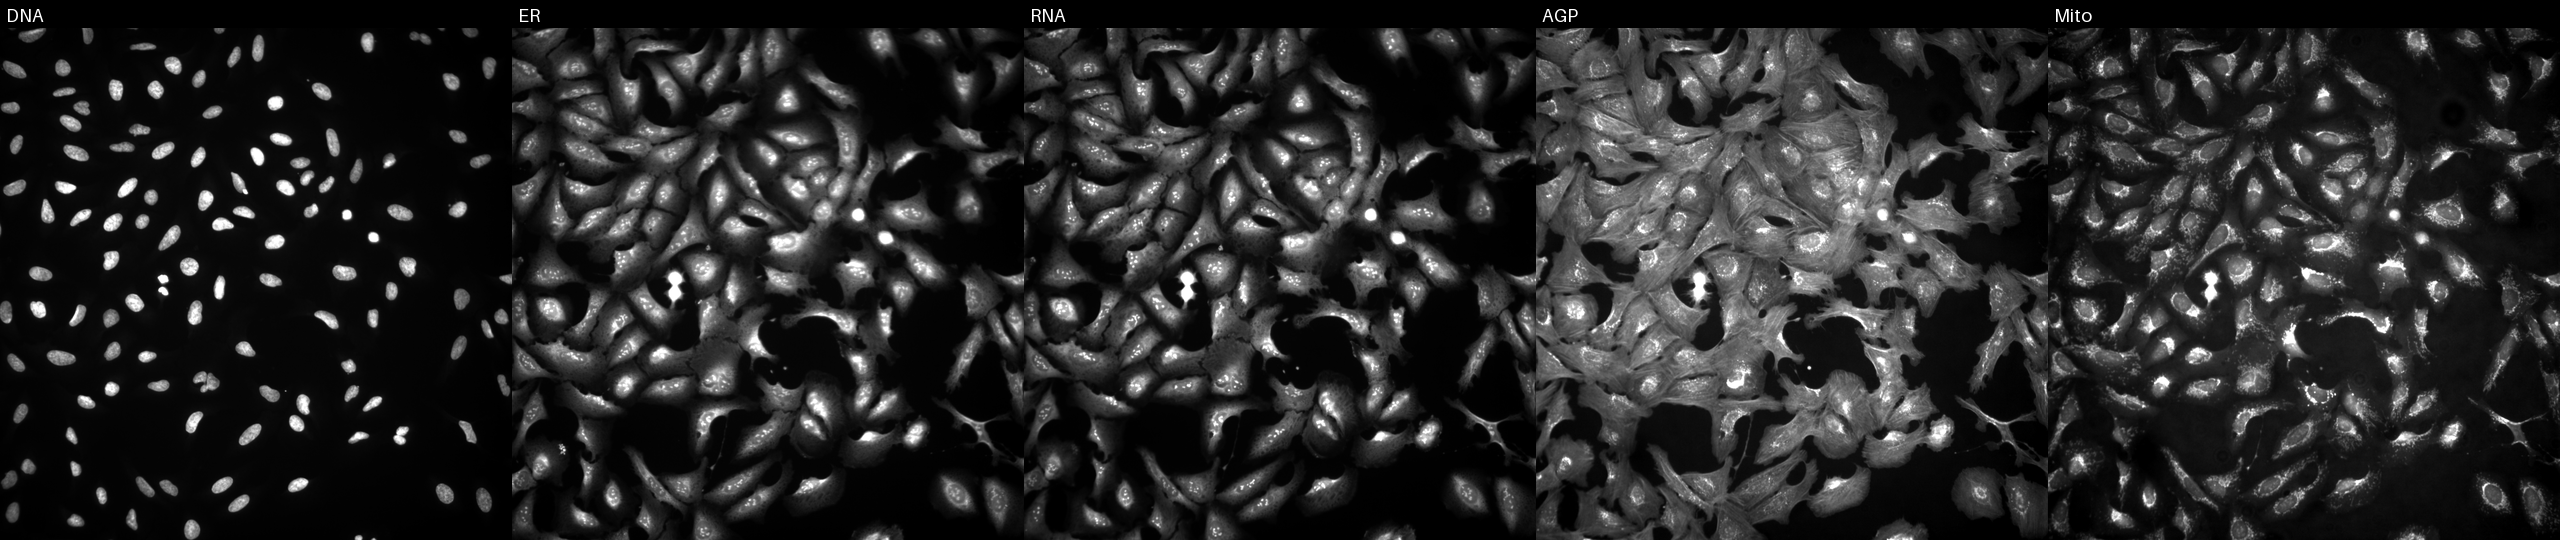
This image strip shows the five Cell Painting channels for a single field of U2OS cells with RB1 overexpressed (ORF) (JUMP id JCP2022_906410). Channels (left→right): Hoechst 33342, concanavalin A, SYTO 14, phalloidin and WGA, MitoTracker. Source 4, plate BR00124784, well C15.